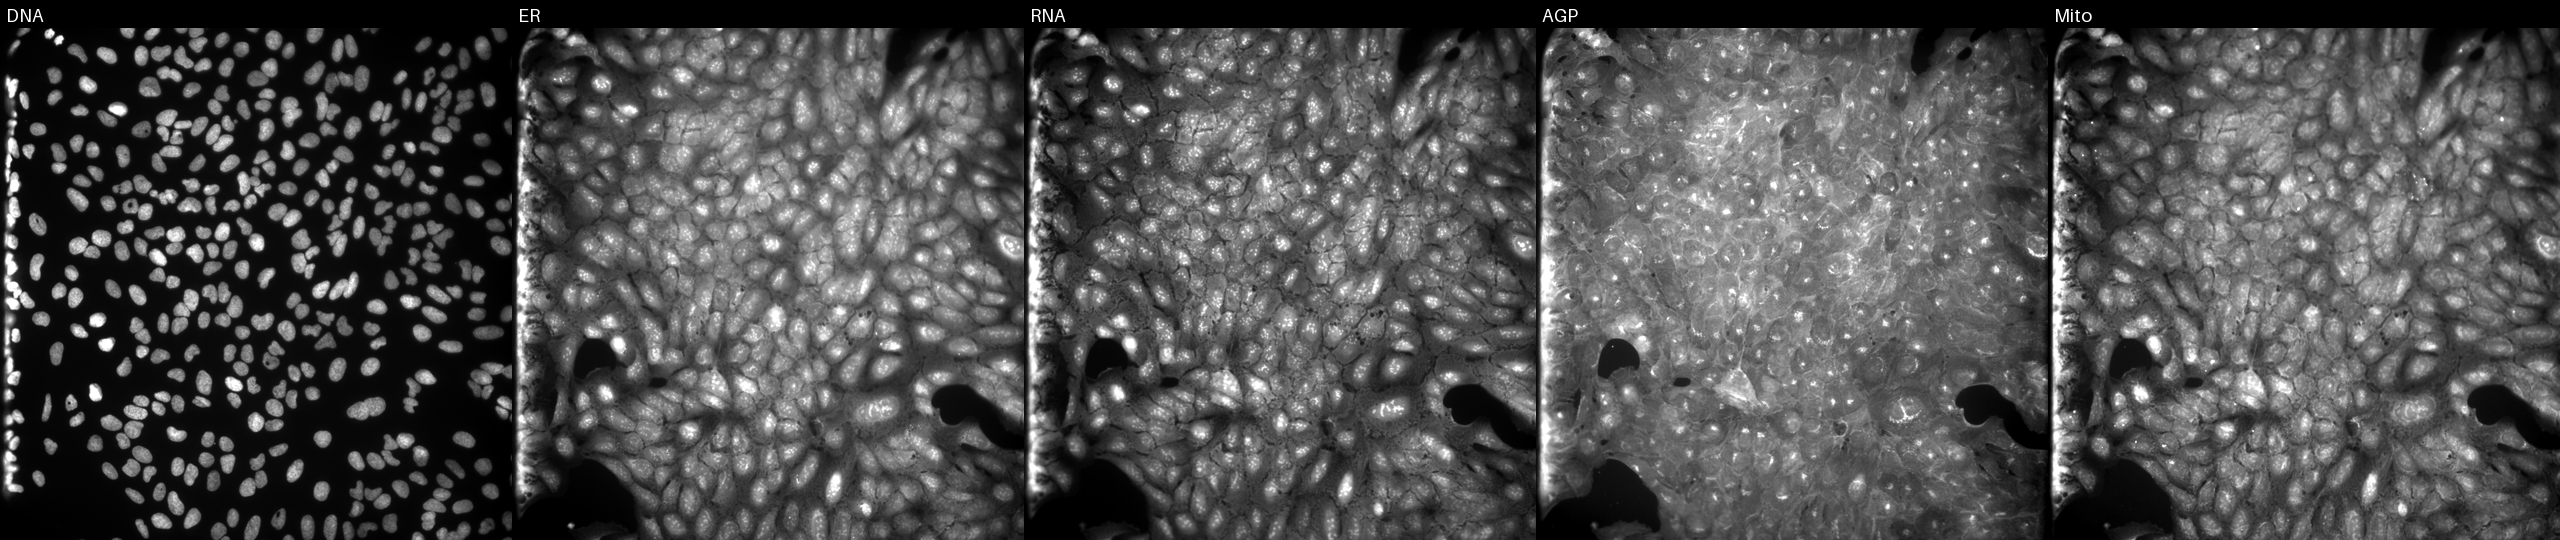
This image strip shows the five Cell Painting channels for a single field of U2OS cells treated with a small-molecule compound (InChIKey RMFDFWIUWQZPBH-UHFFFAOYSA-N) (JUMP id JCP2022_079277). From left to right: DNA (nuclei); ER (endoplasmic reticulum); RNA (nucleoli and cytoplasmic RNA); AGP (actin cytoskeleton, Golgi, and plasma membrane); Mito (mitochondria).